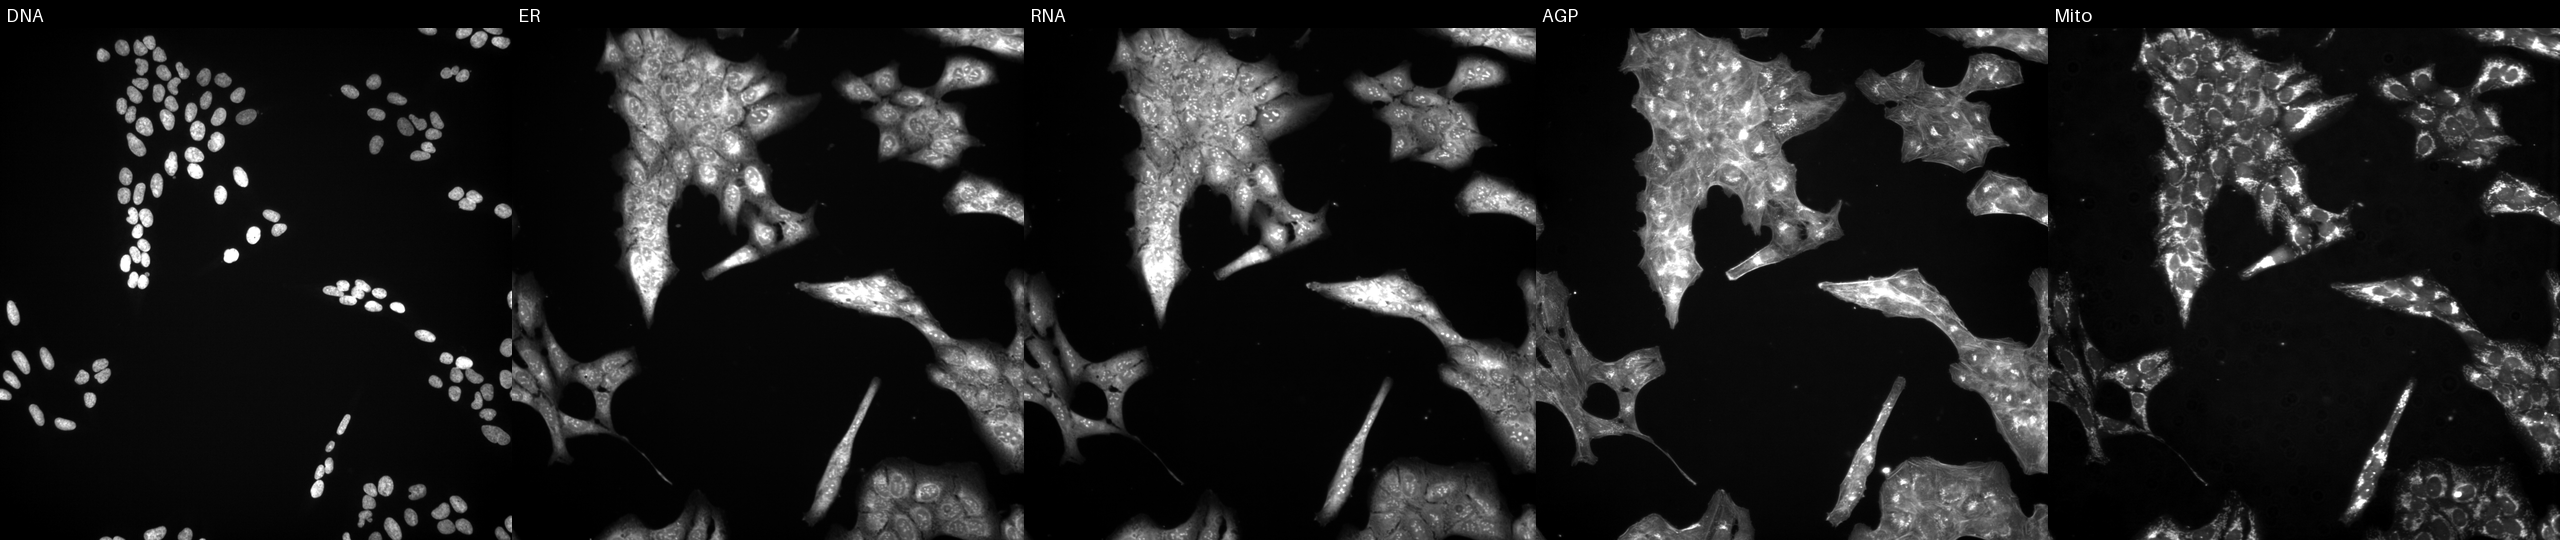
This image strip shows the five Cell Painting channels for a single field of U2OS cells treated with LY2109761 (positive-control compound) (JUMP id JCP2022_035095). Channels (left→right): Hoechst 33342, concanavalin A, SYTO 14, phalloidin and WGA, MitoTracker.